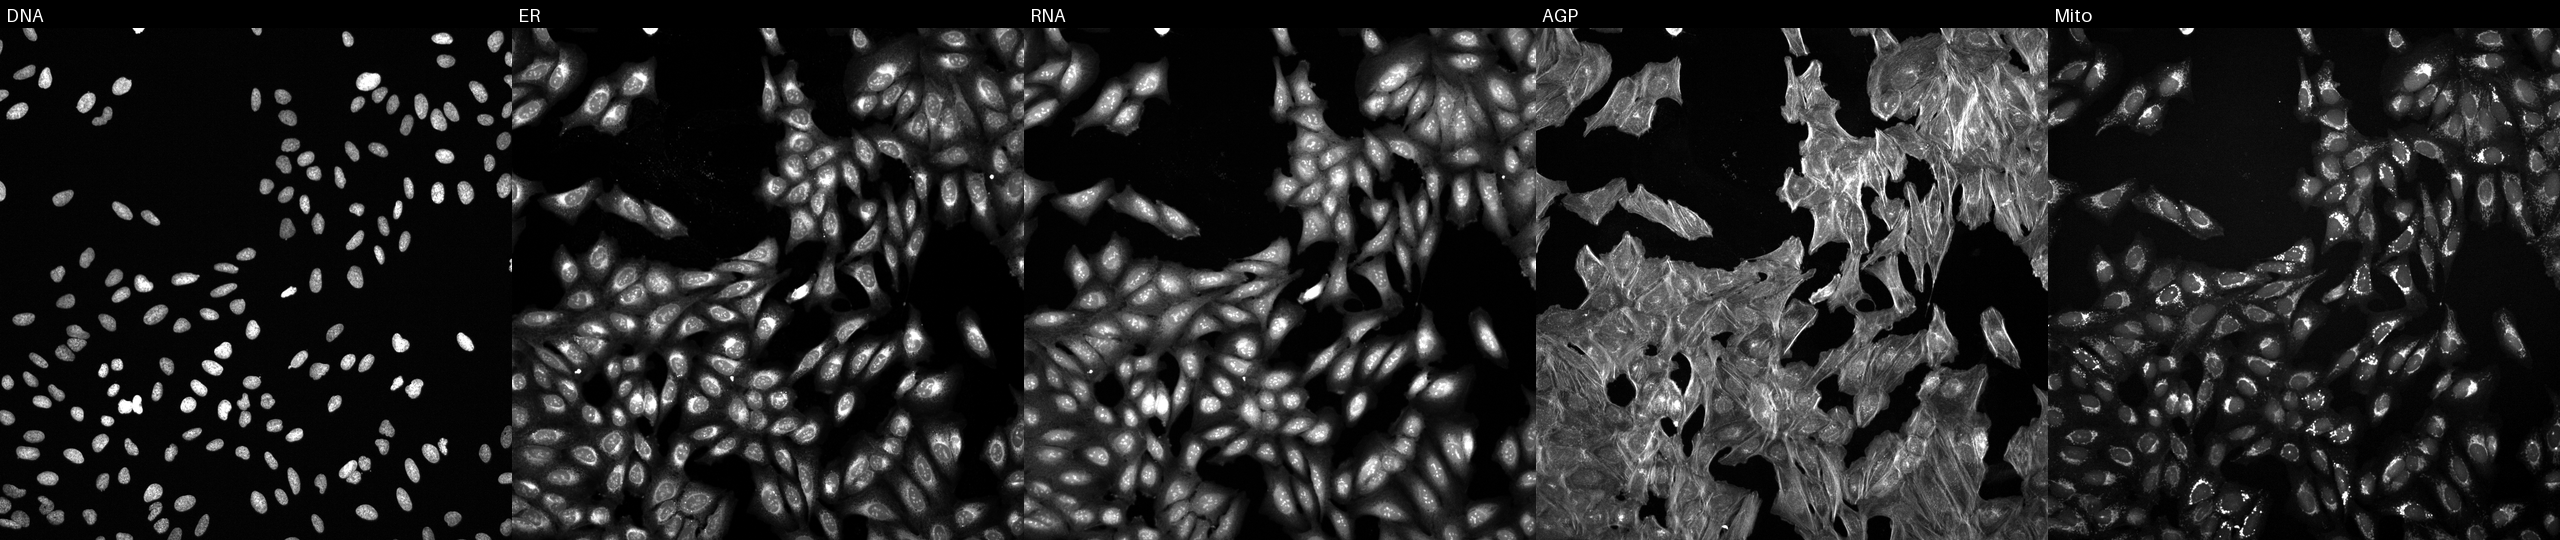
This image strip shows the five Cell Painting channels for a single field of U2OS cells perturbed with a small-molecule compound (InChIKey JDKKNQACNITFEA-UHFFFAOYSA-N). From left to right: DNA (nuclei); ER (endoplasmic reticulum); RNA (nucleoli and cytoplasmic RNA); AGP (actin cytoskeleton, Golgi, and plasma membrane); Mito (mitochondria). Source 6, plate 110000293081, well O10.